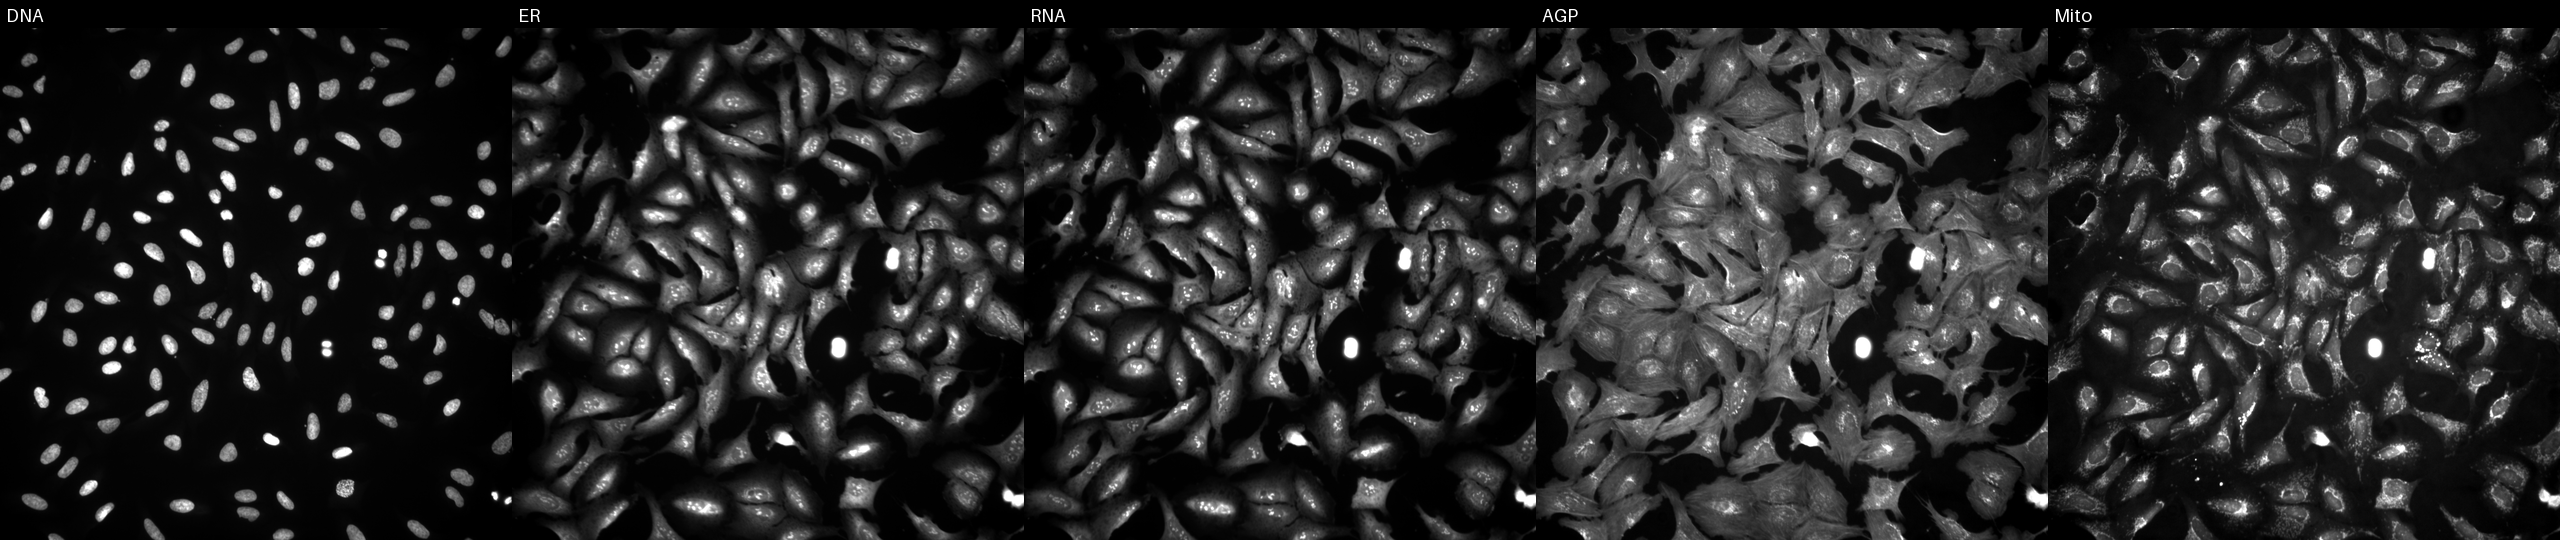
This image strip shows the five Cell Painting channels for a single field of U2OS cells overexpressing SNX14 via ORF transduction (JUMP id JCP2022_908144). Channels (left→right): DNA, ER, RNA, AGP, and Mito.